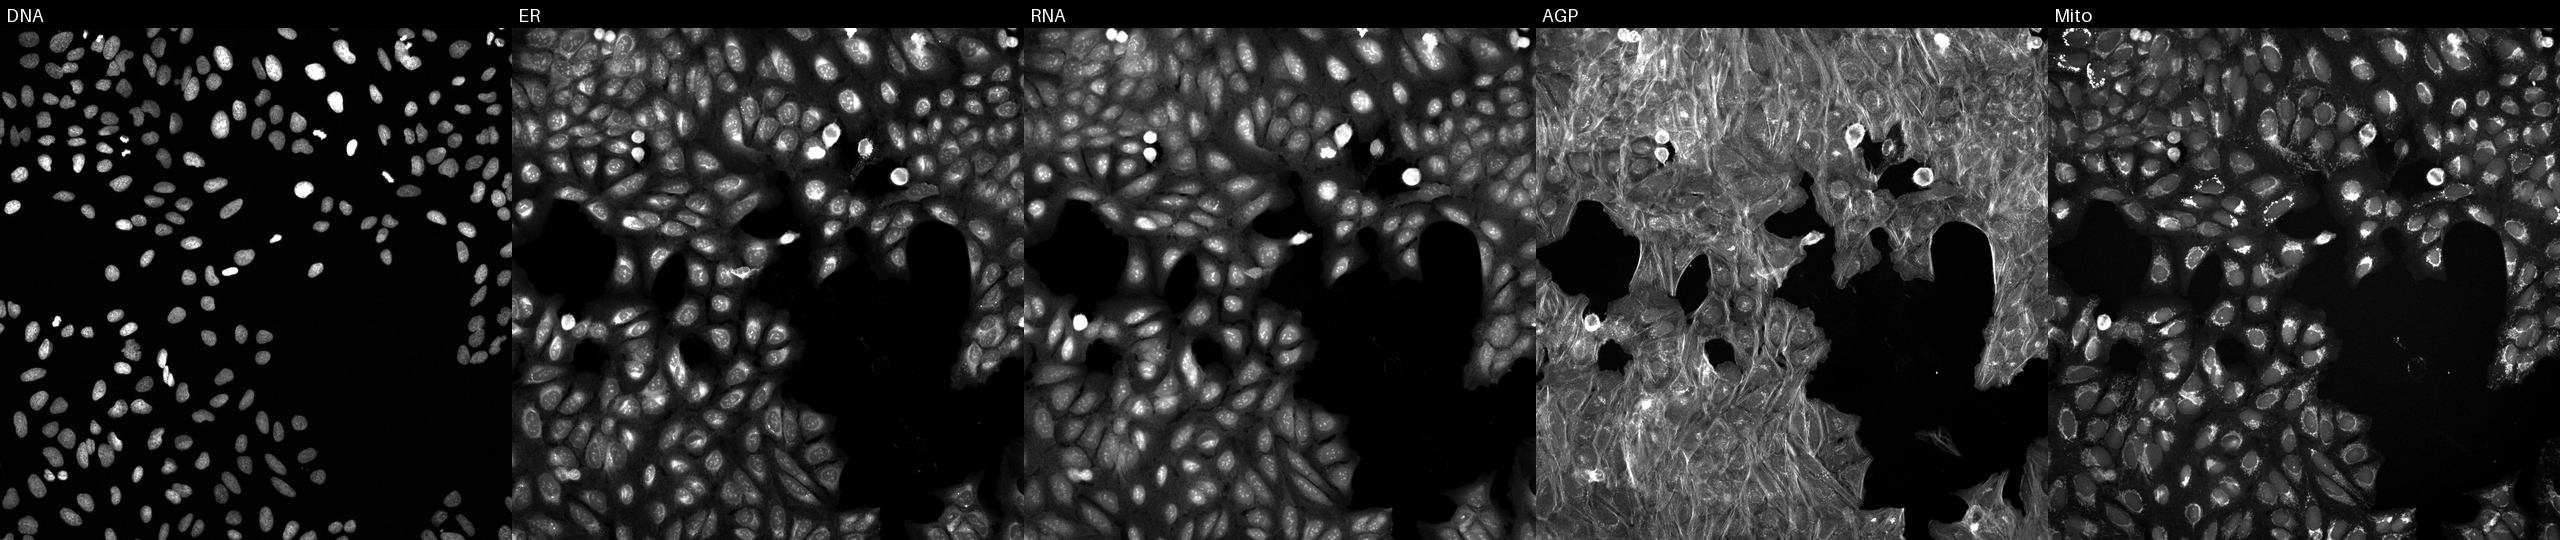
This image strip shows the five Cell Painting channels for a single field of U2OS cells treated with DMSO vehicle only (negative control). Channels (left→right): DNA, ER, RNA, AGP, and Mito. Source 6, plate 110000294901, well E08.